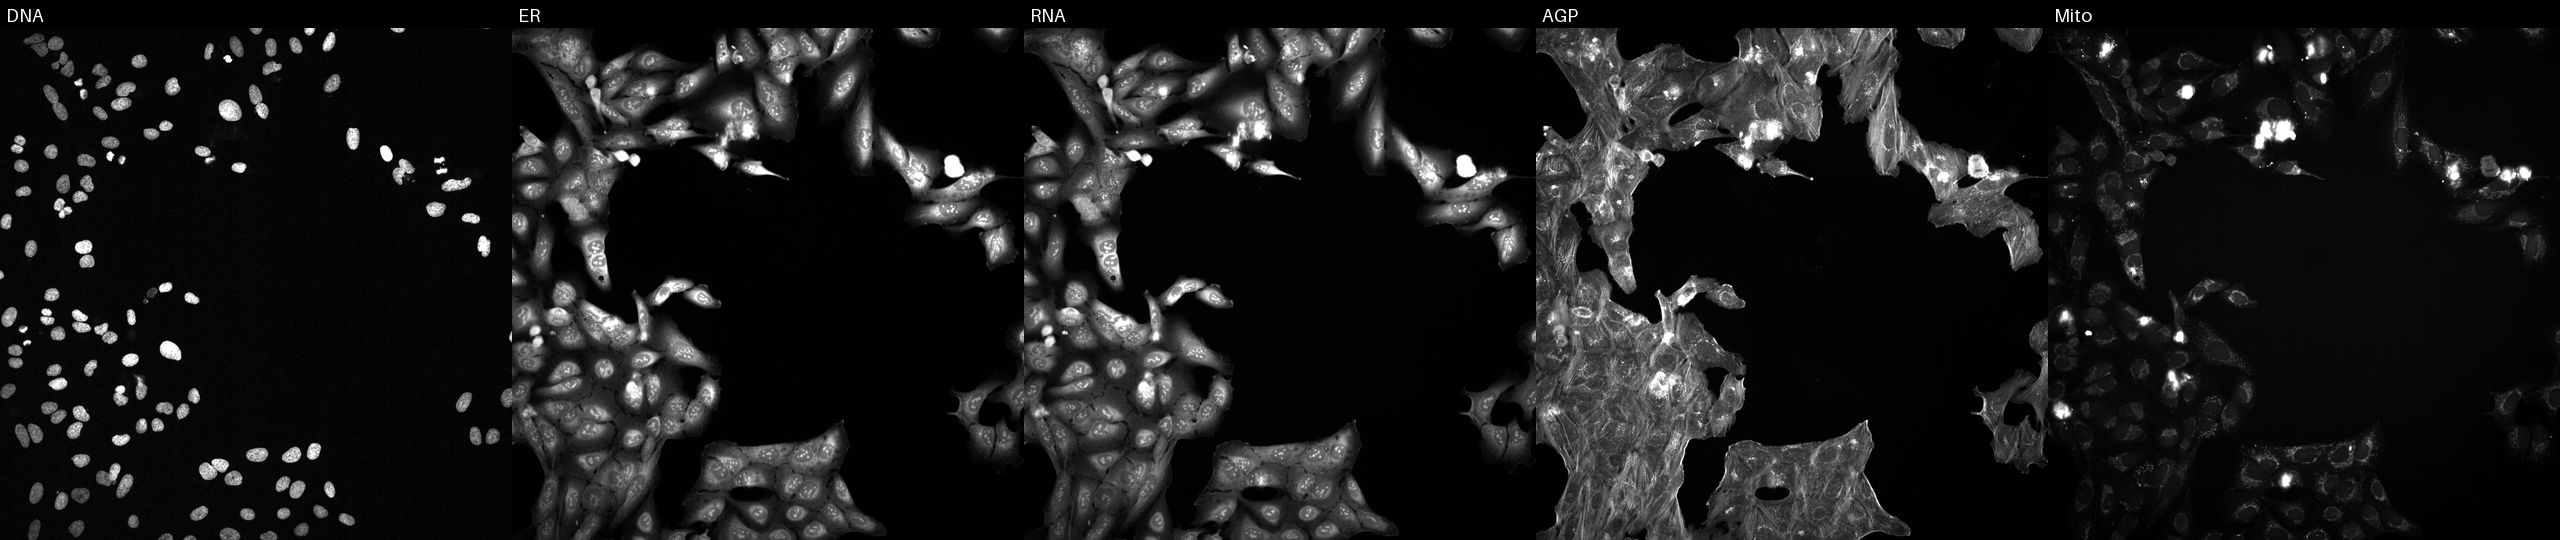
The five panels, left to right, show DNA, ER, RNA, AGP, and Mito. U2OS osteosarcoma cells perturbed with a small-molecule compound (InChIKey QTGKLDDEJJJXSD-UHFFFAOYSA-N). Cell Painting assay, JUMP-CP dataset.